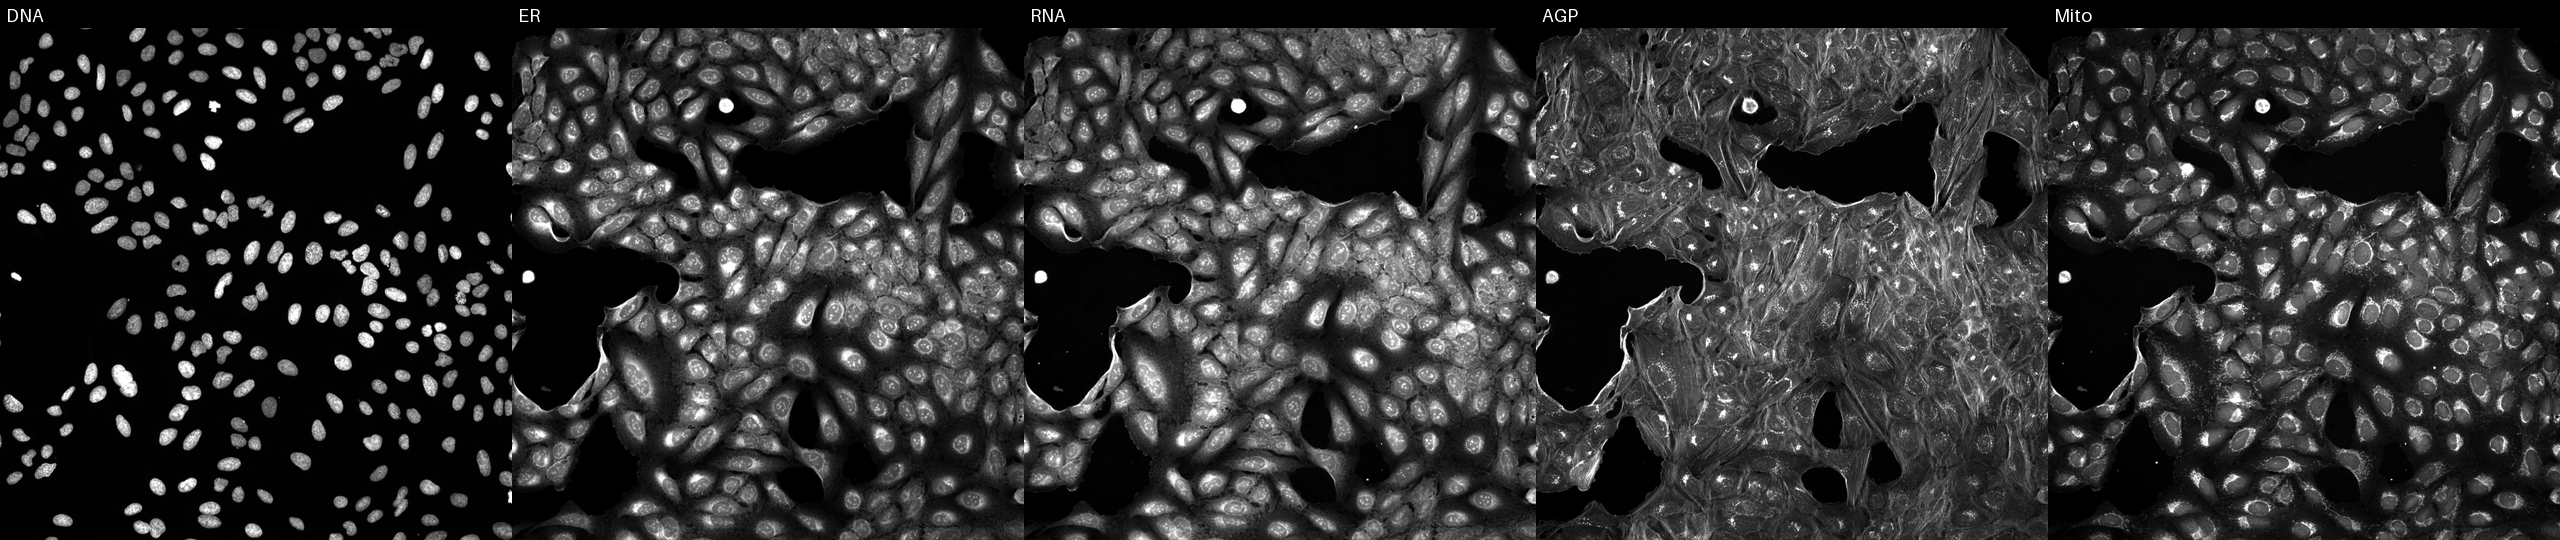
JUMP Cell Painting — TARGET2 plate. U2OS cells exposed to a small-molecule compound (InChIKey UFJGFNHRMPMALC-UHFFFAOYSA-N) [SMILES: CCOC(=O)c1c2c3c(cccc3[nH]c1=O)C(=O)c1ccccc1-2]. Channels (left→right): DNA, ER, RNA, AGP, and Mito. Source 5, plate ACPJUM032, well I19.